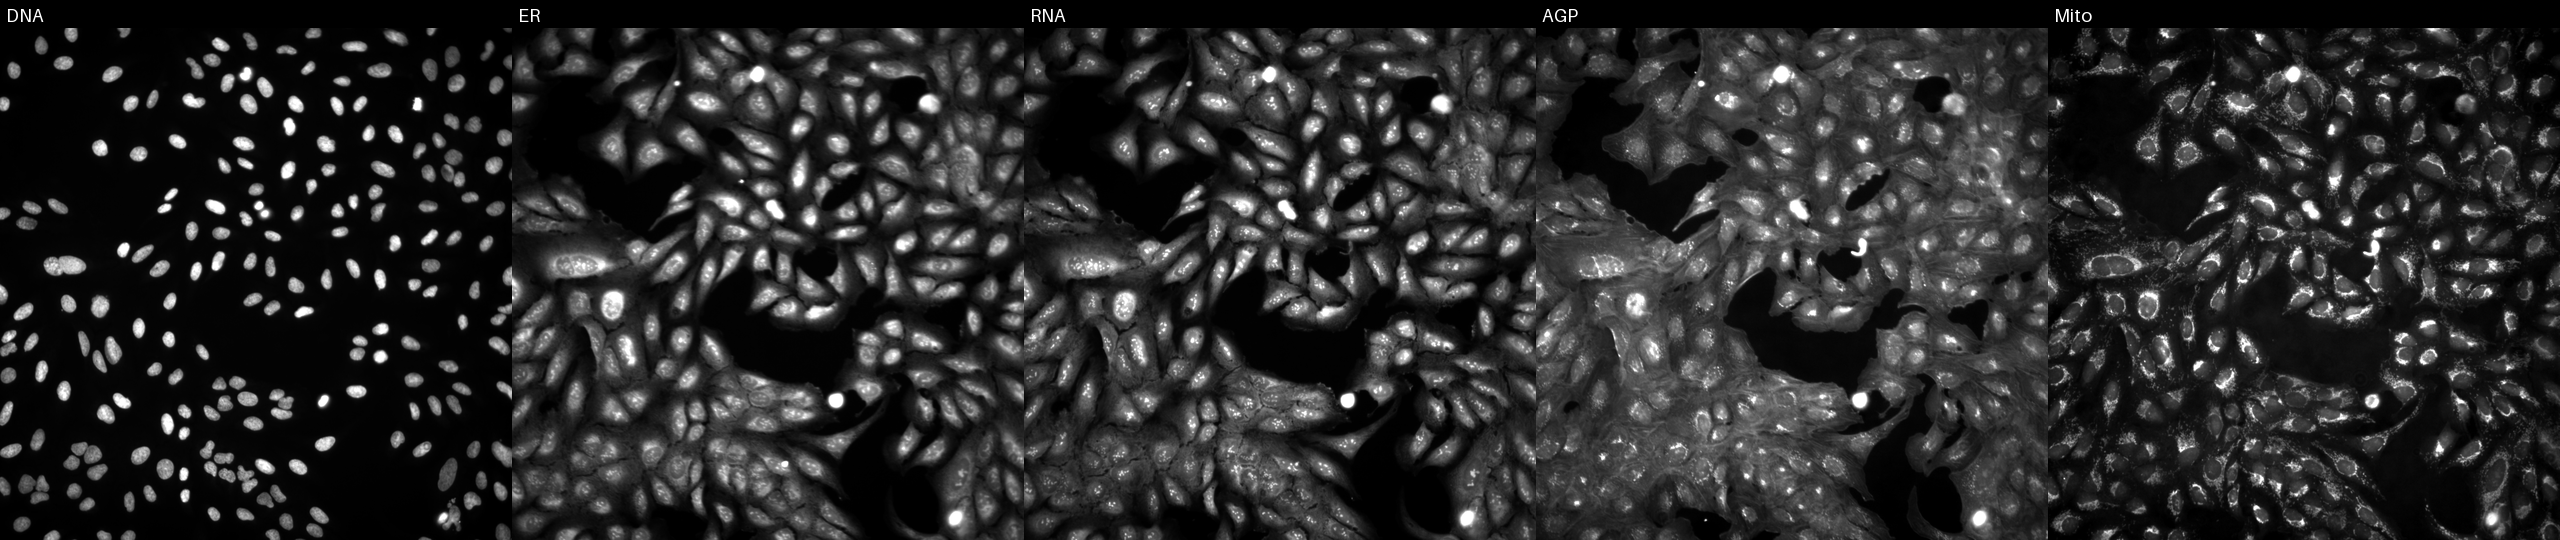
Five-channel Cell Painting image of U2OS cells in an empty control well (no perturbation). Panels show, left to right, DNA (nuclei); ER (endoplasmic reticulum); RNA (nucleoli and cytoplasmic RNA); AGP (actin cytoskeleton, Golgi, and plasma membrane); Mito (mitochondria).